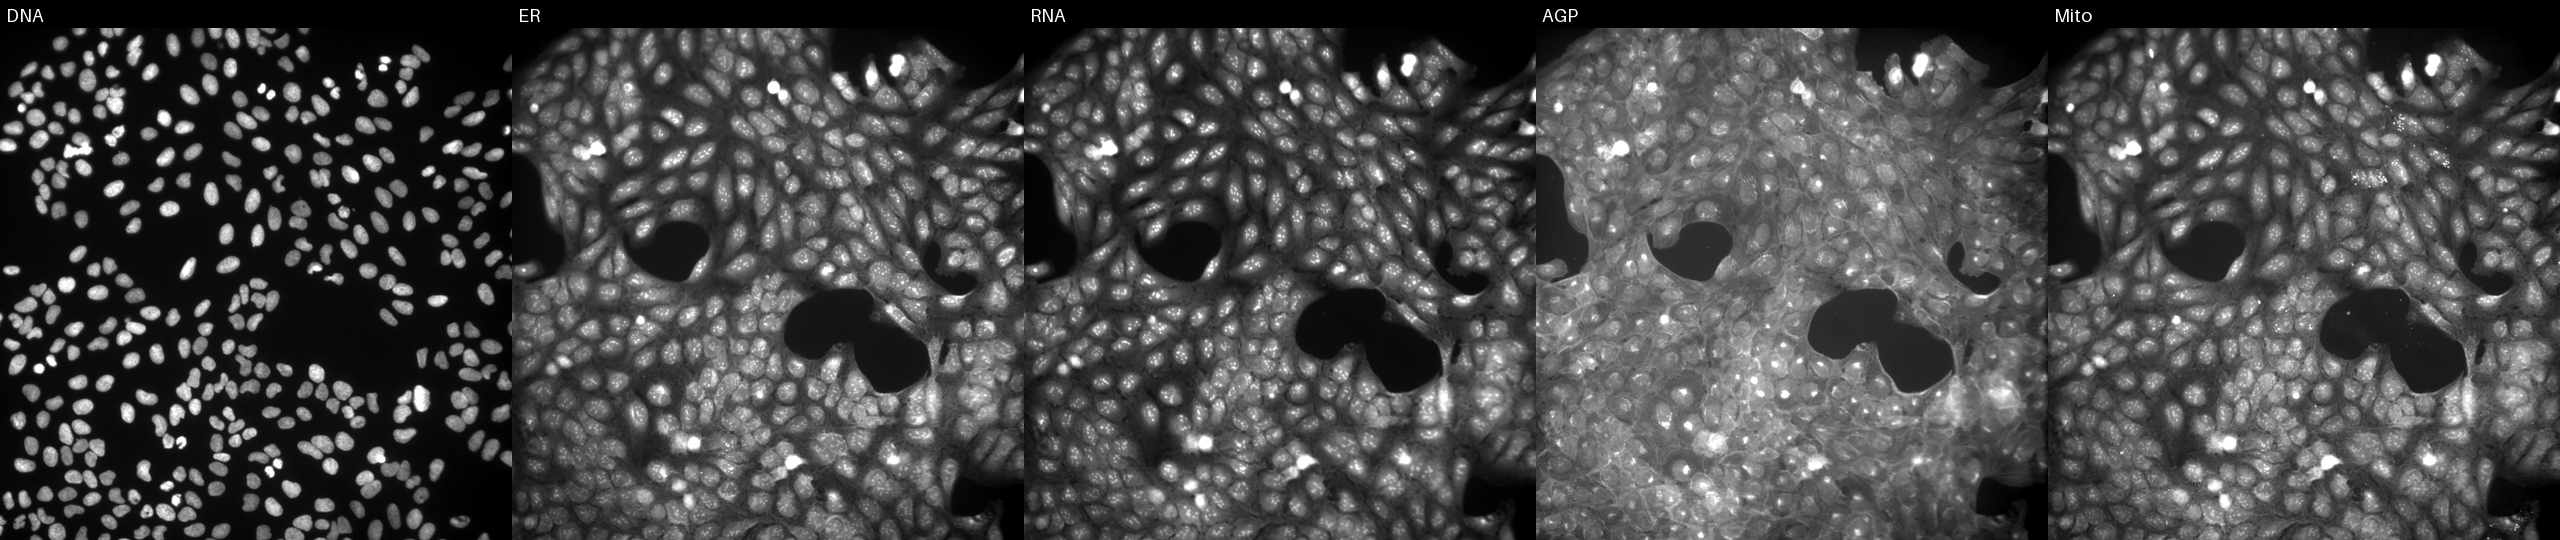
Panels show, left to right, DNA, ER, RNA, AGP, and Mito. U2OS osteosarcoma cells perturbed with a small-molecule compound. Cell Painting assay, JUMP-CP dataset.